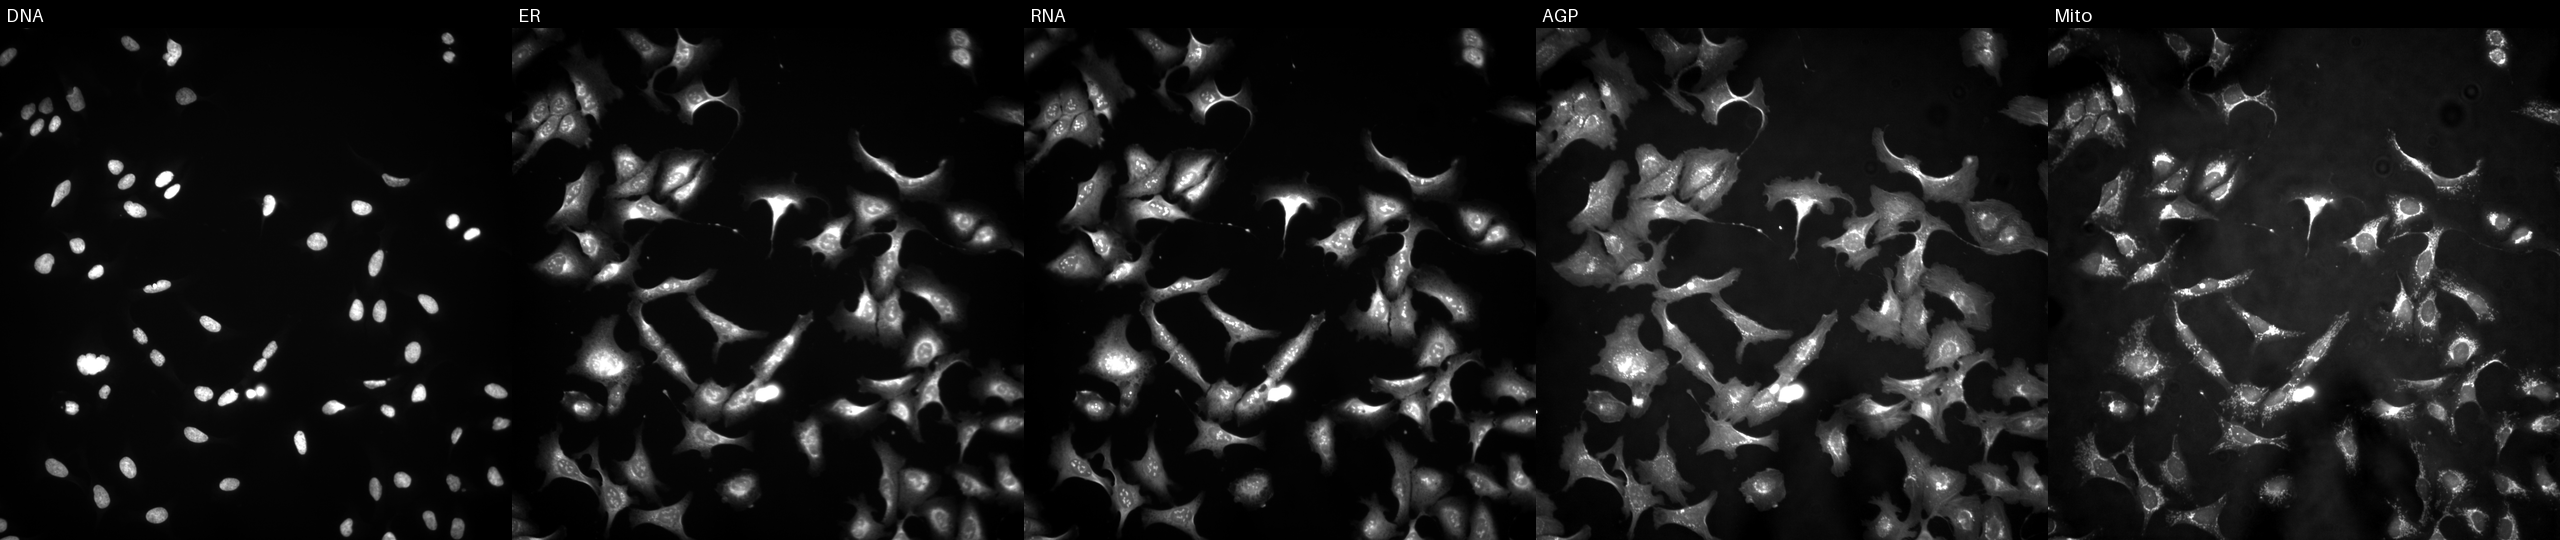
High-content fluorescence microscopy (Cell Painting). Cell line: U2OS. Perturbation: overexpressing ANXA9 via ORF transduction (JUMP id JCP2022_910509). Panels show, left to right, Hoechst 33342, concanavalin A, SYTO 14, phalloidin and WGA, MitoTracker.